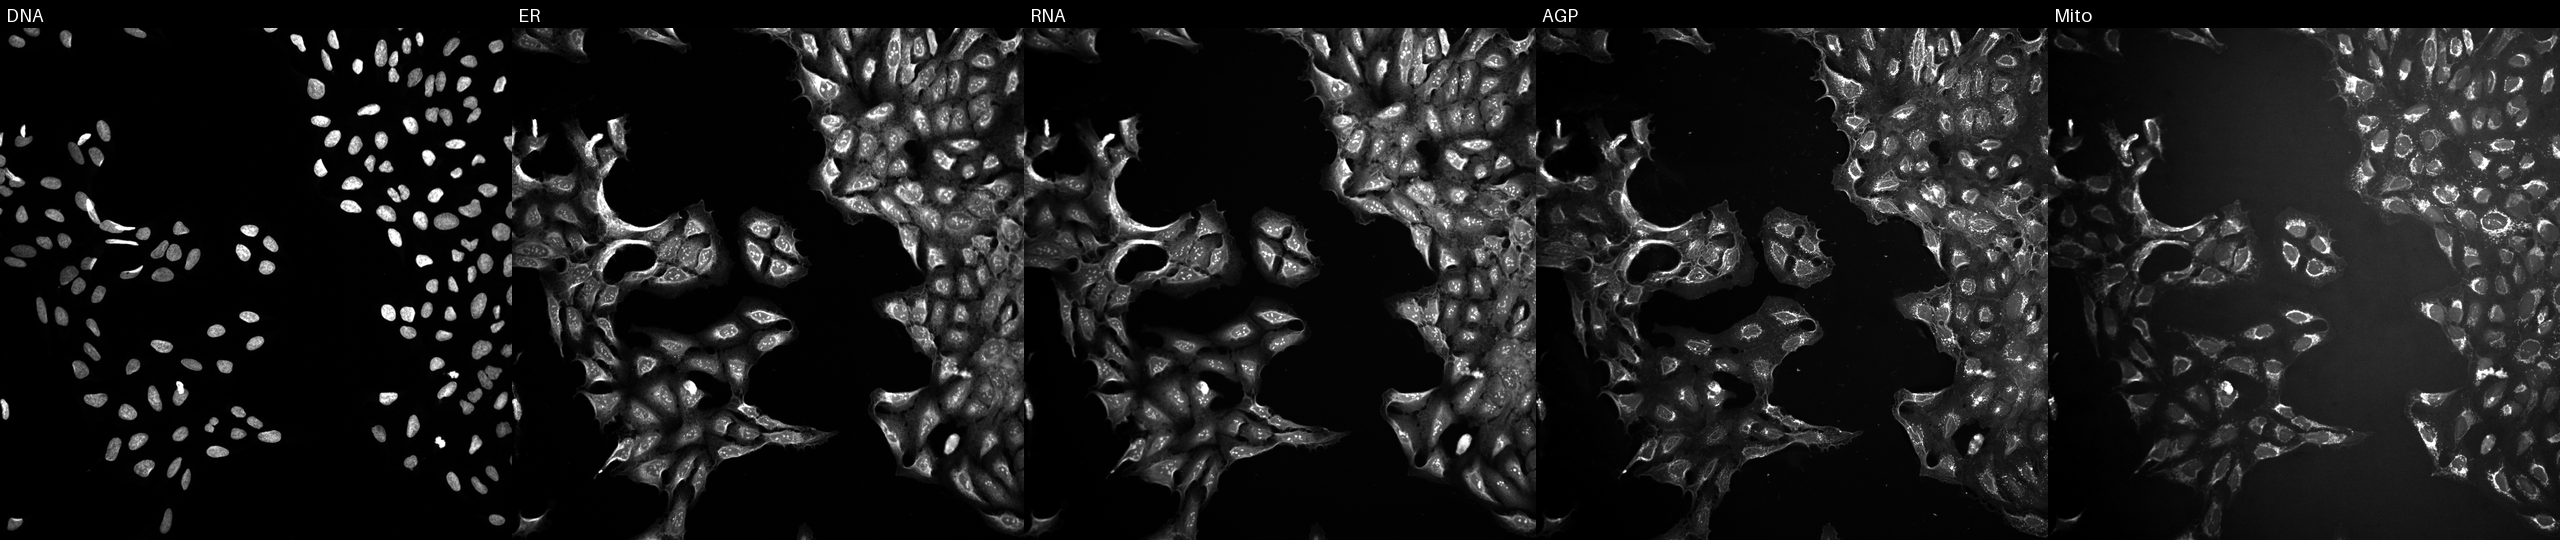
Channels (left→right): DNA, ER, RNA, AGP, and Mito. U2OS osteosarcoma cells perturbed with a small-molecule compound [SMILES: ON=Cc1ccc(-c2ccc(O)c(F)c2)c(Cl)c1O] (JUMP id JCP2022_051319). Cell Painting assay, JUMP-CP dataset.